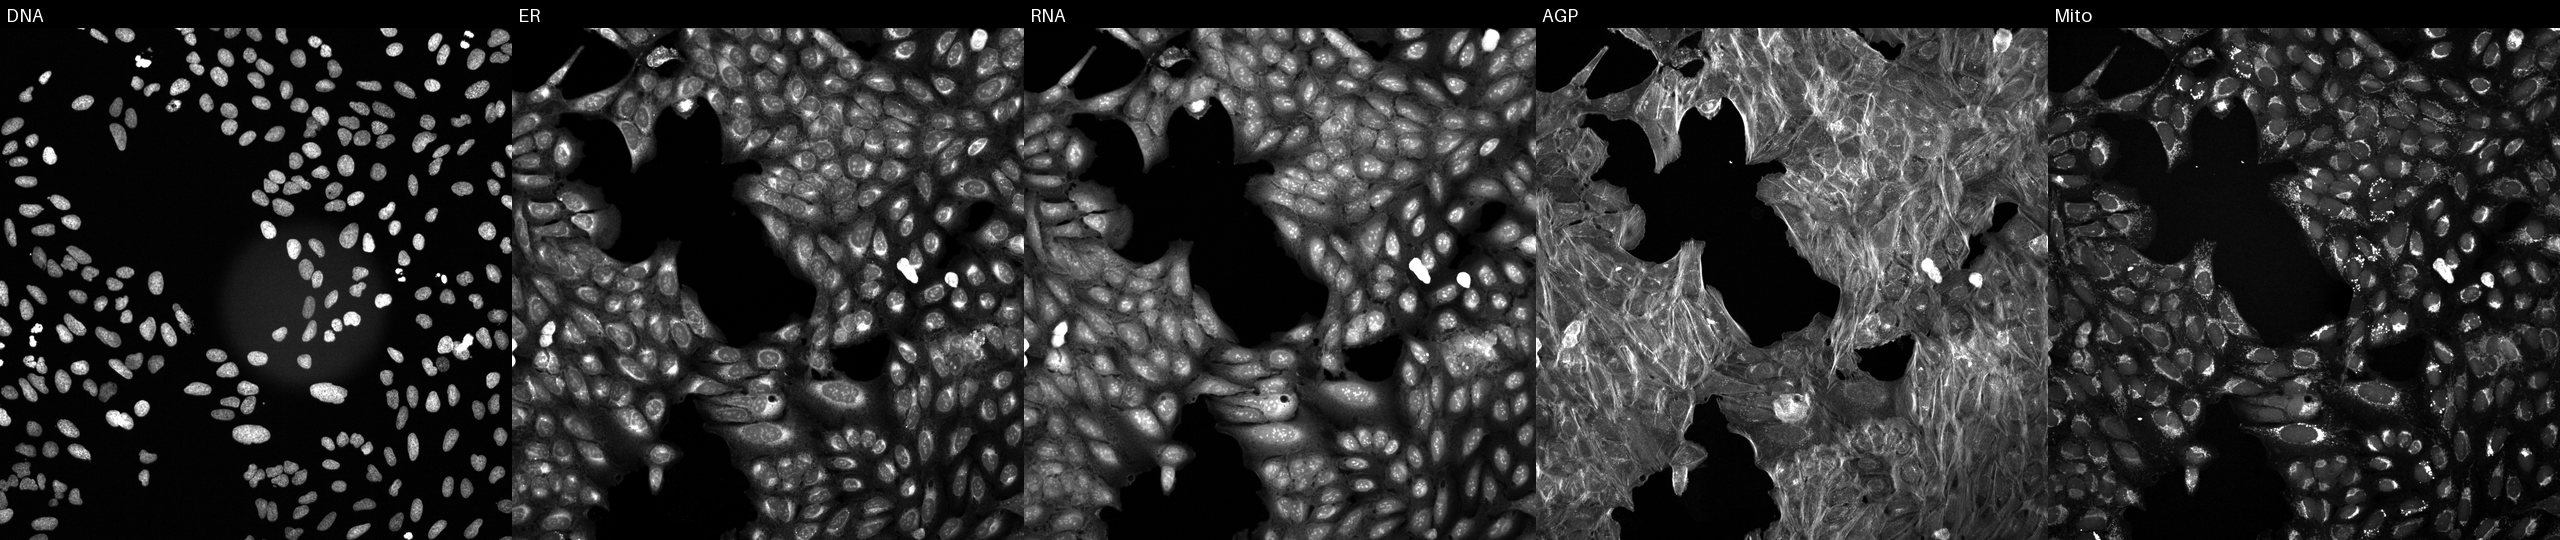
JUMP Cell Painting — COMPOUND plate. U2OS cells treated with DMSO vehicle only (negative control) (JUMP id JCP2022_033924). Channels (left→right): DNA, ER, RNA, AGP, and Mito. Source 6, plate 110000293082, well F02.